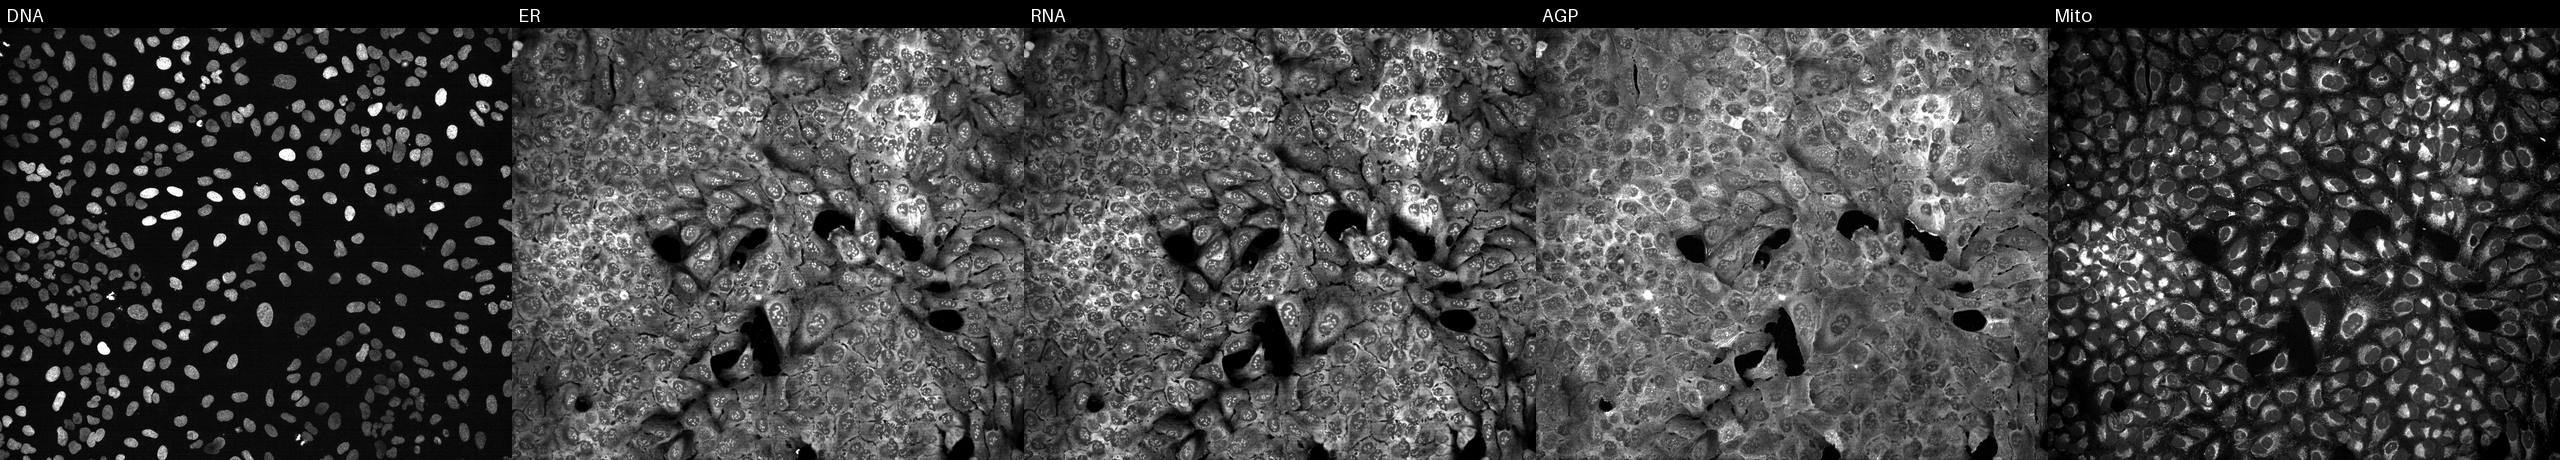
Five-channel Cell Painting image of U2OS cells following CRISPR knockout of SLC1A2. The five panels, left to right, show Hoechst 33342, concanavalin A, SYTO 14, phalloidin and WGA, MitoTracker.